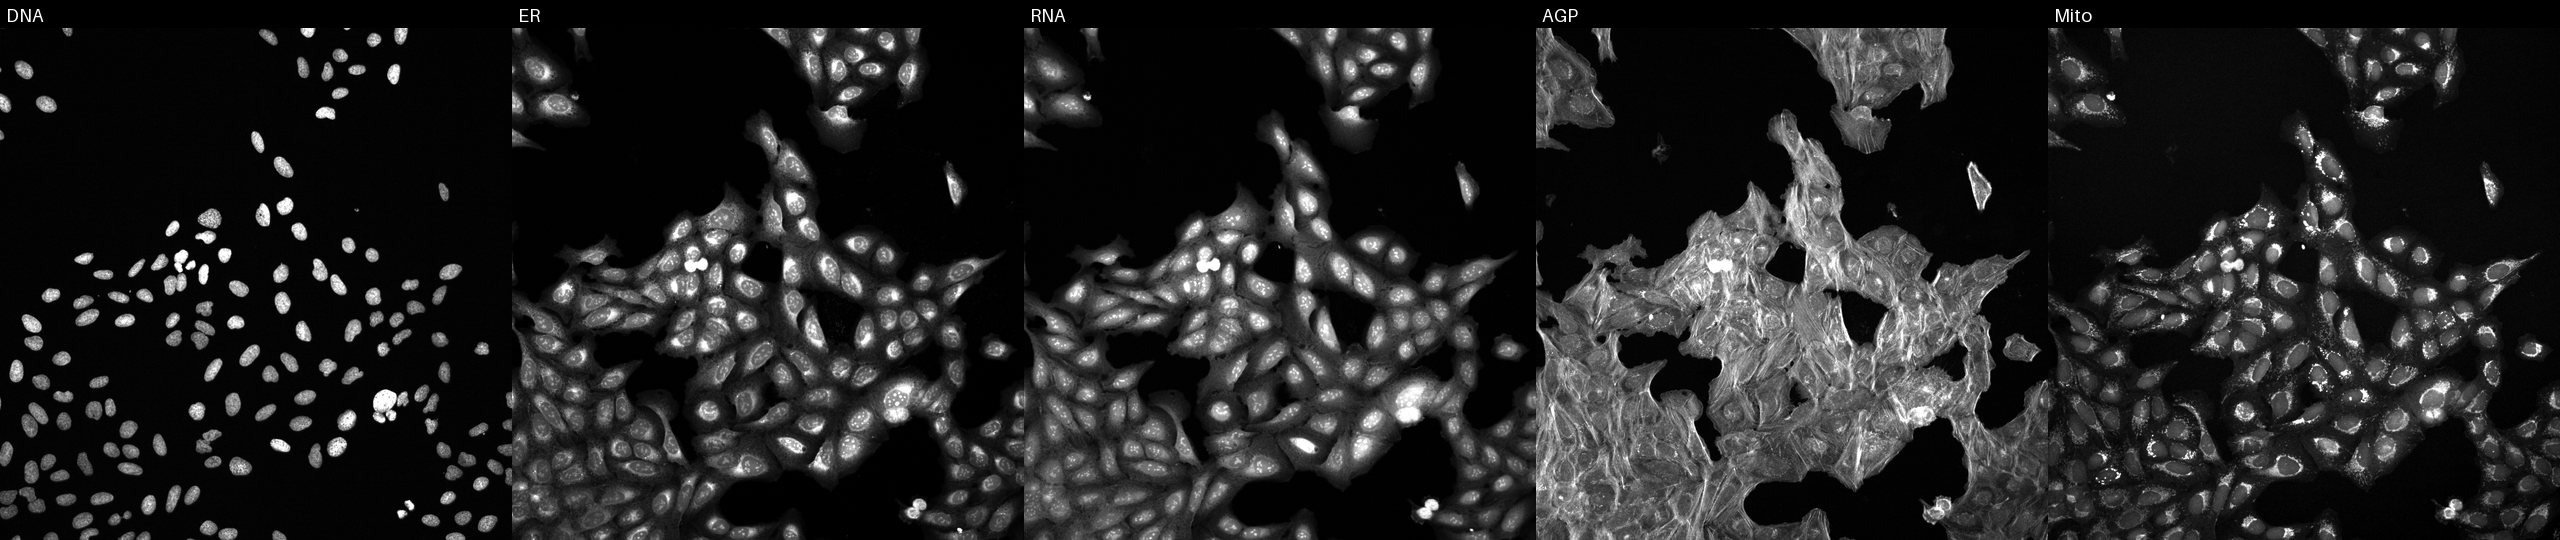
JUMP Cell Painting — TARGET2 plate. U2OS cells exposed to a small-molecule compound (InChIKey REZGGXNDEMKIQB-UHFFFAOYSA-N). Channels (left→right): DNA (nuclei); ER (endoplasmic reticulum); RNA (nucleoli and cytoplasmic RNA); AGP (actin cytoskeleton, Golgi, and plasma membrane); Mito (mitochondria). Source 6, plate 110000293093, well O17.